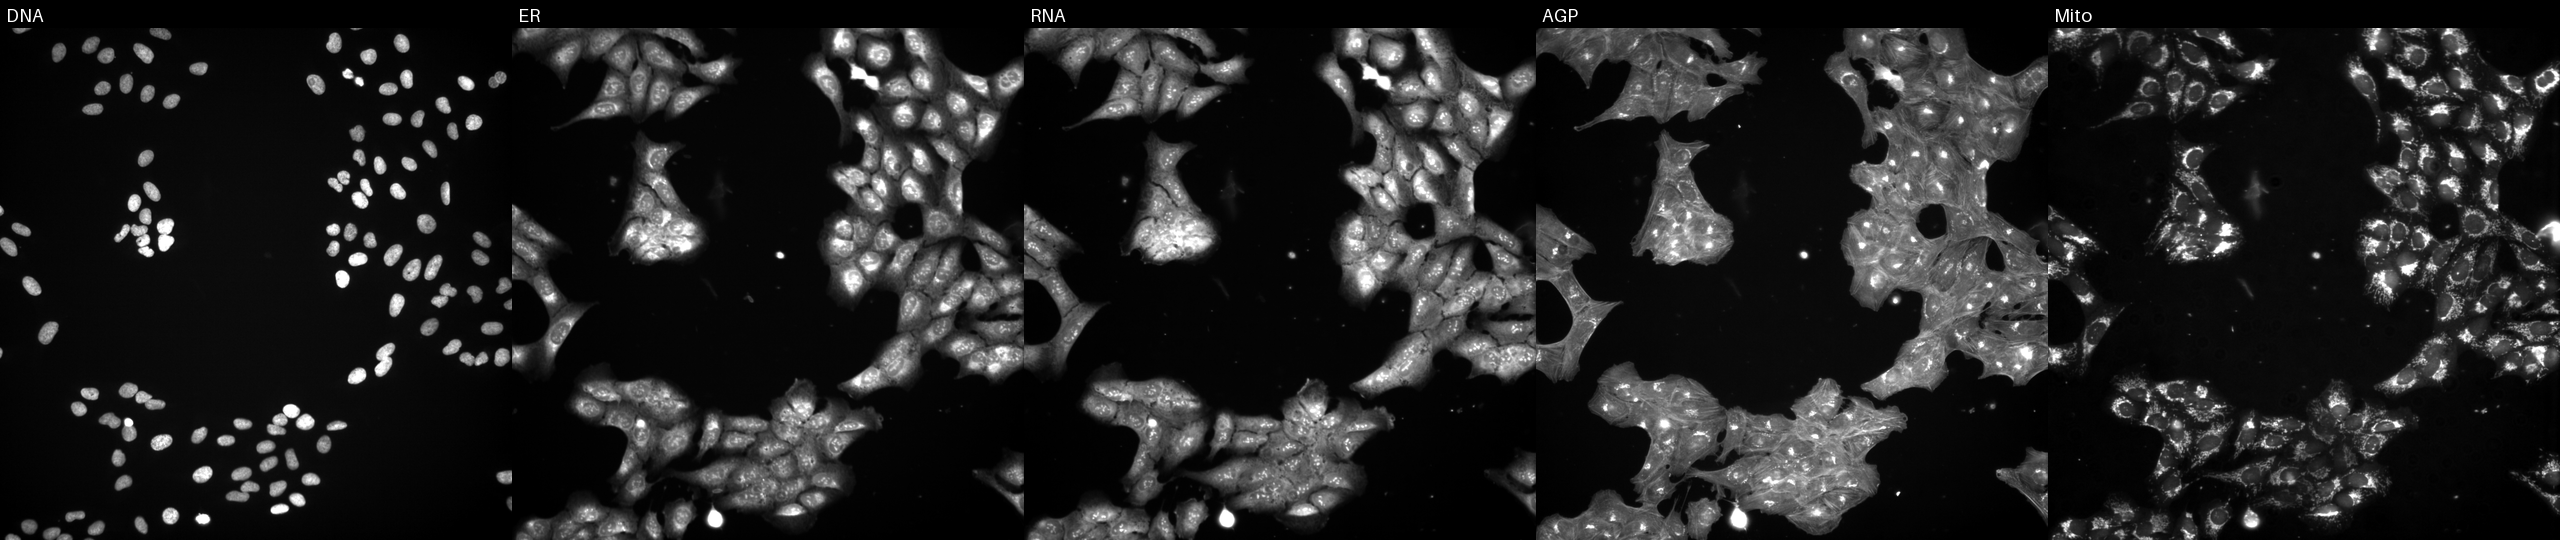
This image strip shows the five Cell Painting channels for a single field of U2OS cells perturbed with a small-molecule compound (InChIKey KTQWWYGLWQVHDM-UHFFFAOYSA-N). The five panels, left to right, show Hoechst 33342, concanavalin A, SYTO 14, phalloidin and WGA, MitoTracker.